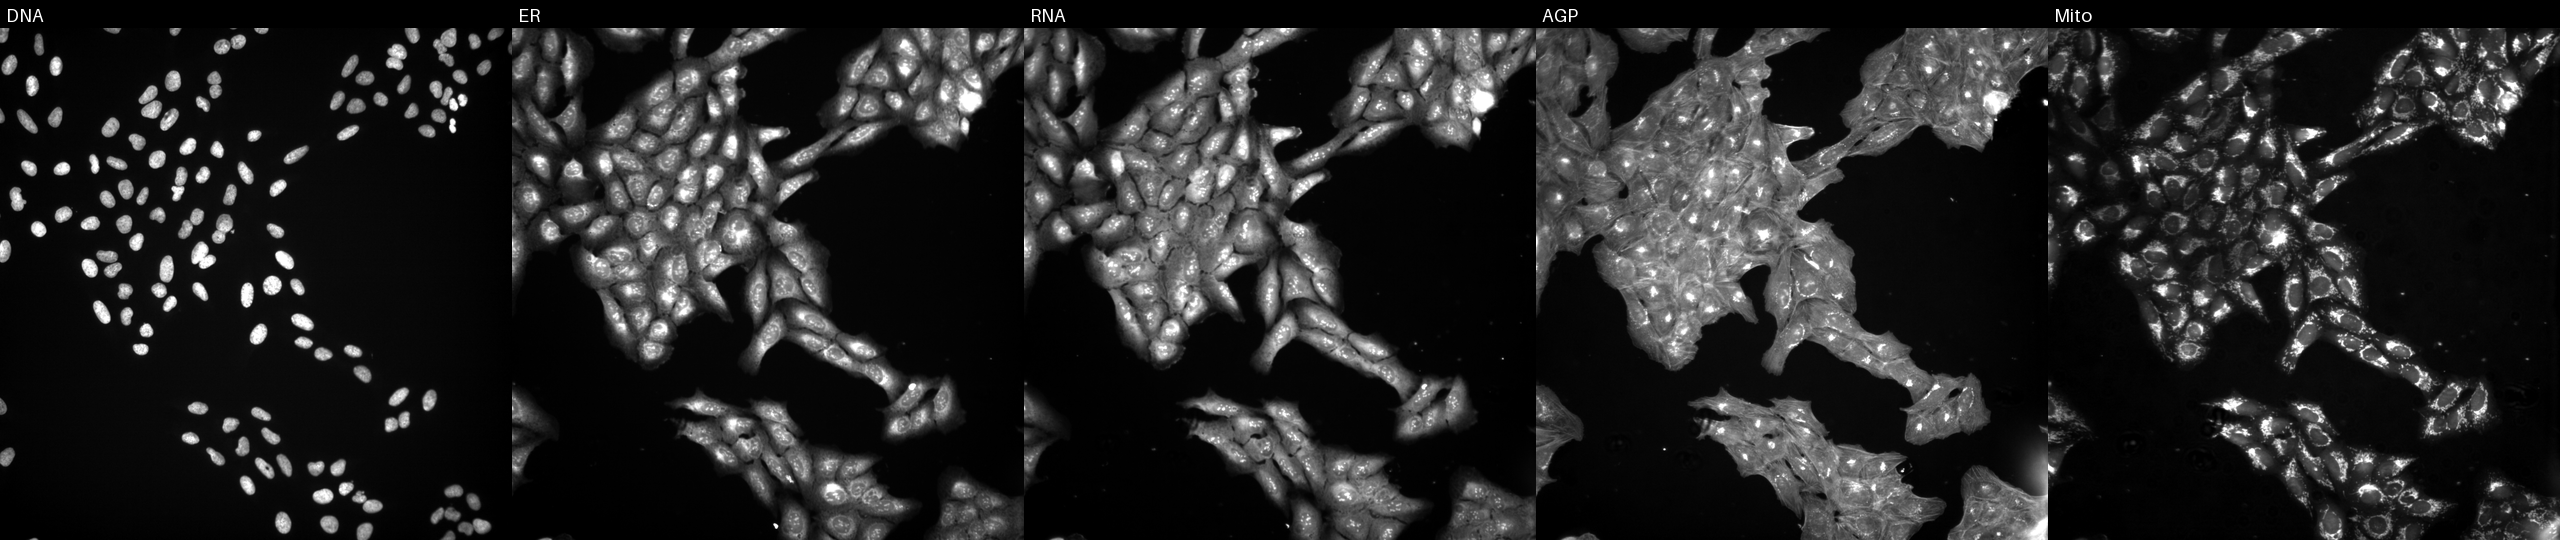
High-content fluorescence microscopy (Cell Painting). Cell line: U2OS. Perturbation: exposed to a small-molecule compound. From left to right: DNA, ER, RNA, AGP, and Mito.